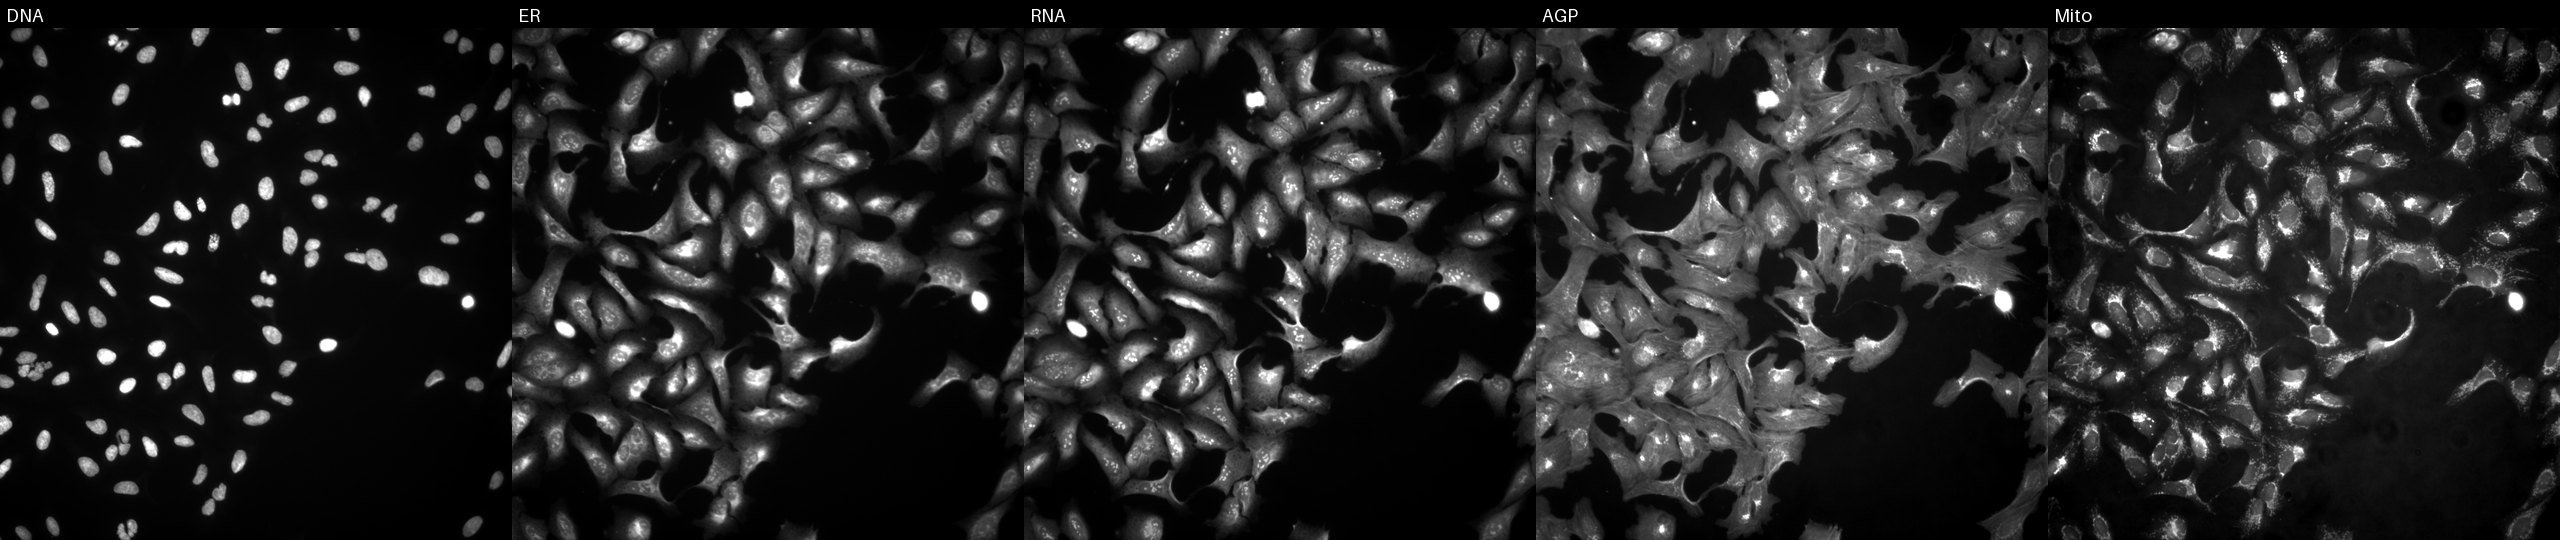
High-content fluorescence microscopy (Cell Painting). Cell line: U2OS. Perturbation: overexpressing SINHCAF via ORF transduction. Panels show, left to right, DNA, ER, RNA, AGP, and Mito.